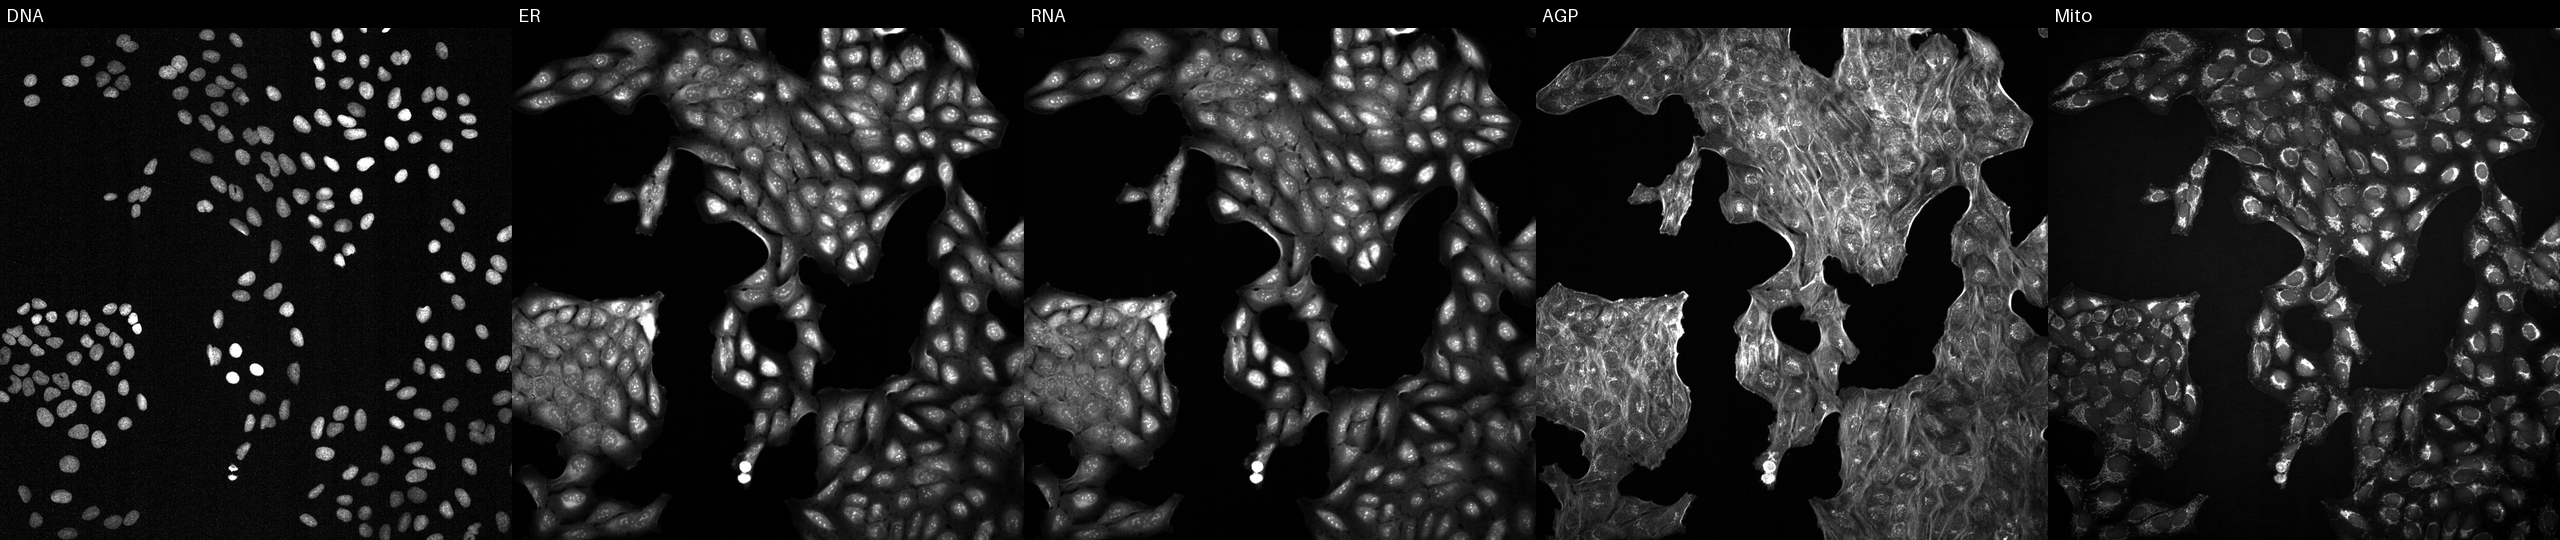
U2OS cells, Cell Painting assay, perturbed with a small-molecule compound [SMILES: O=C(O)C1CCCN1]. Panels show, left to right, DNA (nuclei); ER (endoplasmic reticulum); RNA (nucleoli and cytoplasmic RNA); AGP (actin cytoskeleton, Golgi, and plasma membrane); Mito (mitochondria). Each panel is percentile-stretched 16-bit fluorescence.